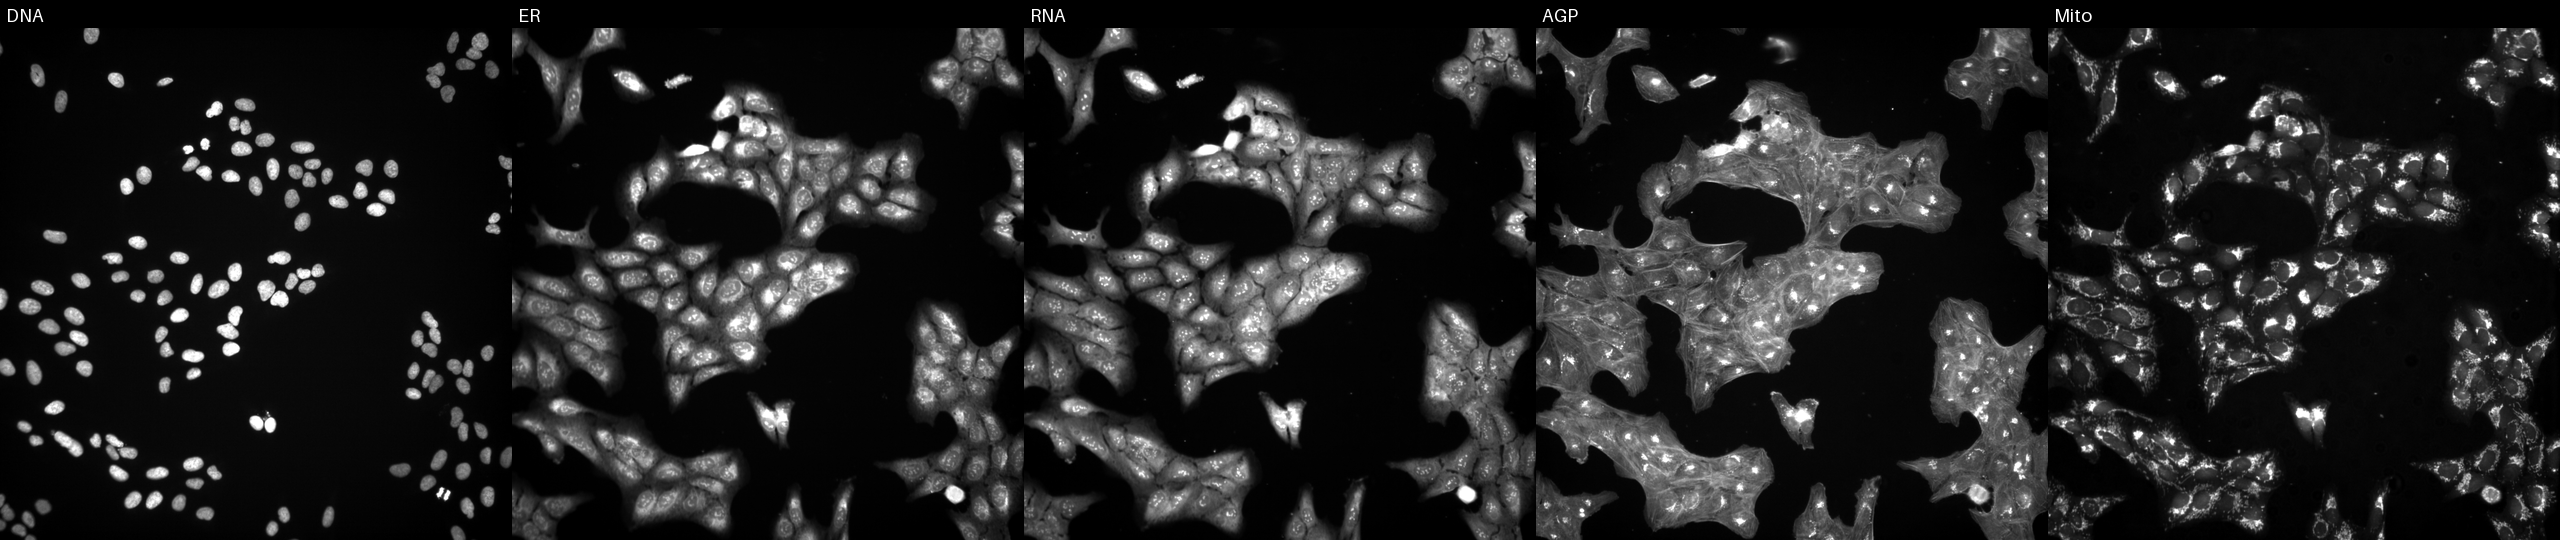
This image strip shows the five Cell Painting channels for a single field of U2OS cells perturbed with a small-molecule compound (InChIKey XAERTESKPLXJJF-UHFFFAOYSA-N). From left to right: DNA (nuclei); ER (endoplasmic reticulum); RNA (nucleoli and cytoplasmic RNA); AGP (actin cytoskeleton, Golgi, and plasma membrane); Mito (mitochondria).